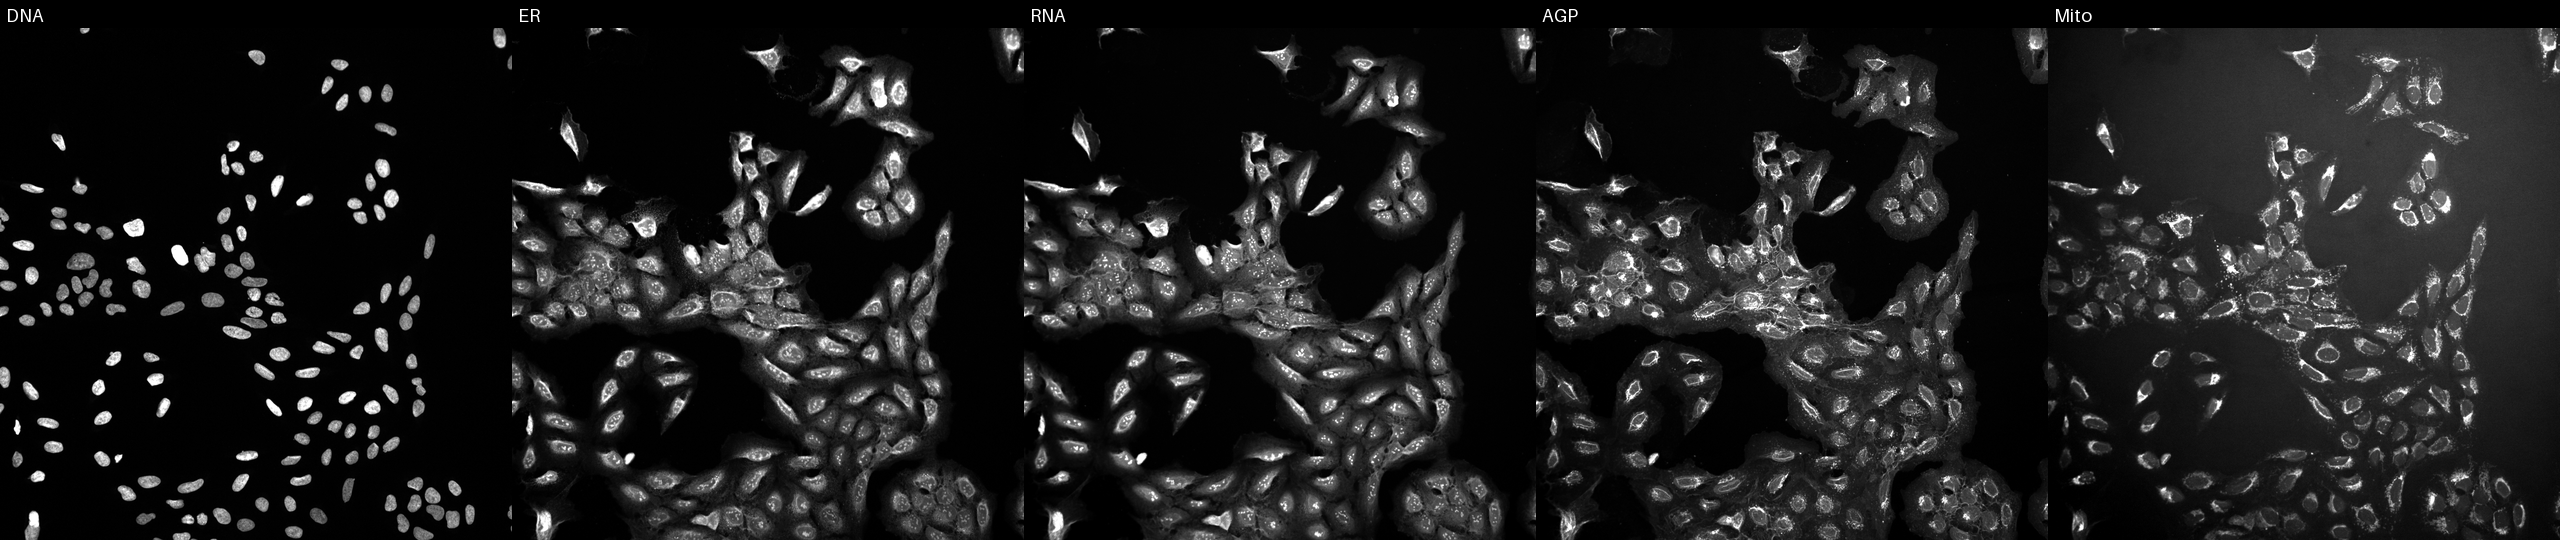
JUMP Cell Painting — TARGET2 plate. U2OS cells treated with a small-molecule compound (InChIKey HFYPTENHTPNXGP-UHFFFAOYSA-N) (JUMP id JCP2022_029951). The five panels, left to right, show DNA (nuclei); ER (endoplasmic reticulum); RNA (nucleoli and cytoplasmic RNA); AGP (actin cytoskeleton, Golgi, and plasma membrane); Mito (mitochondria). Source 10, plate Dest210803-153958, well B11.